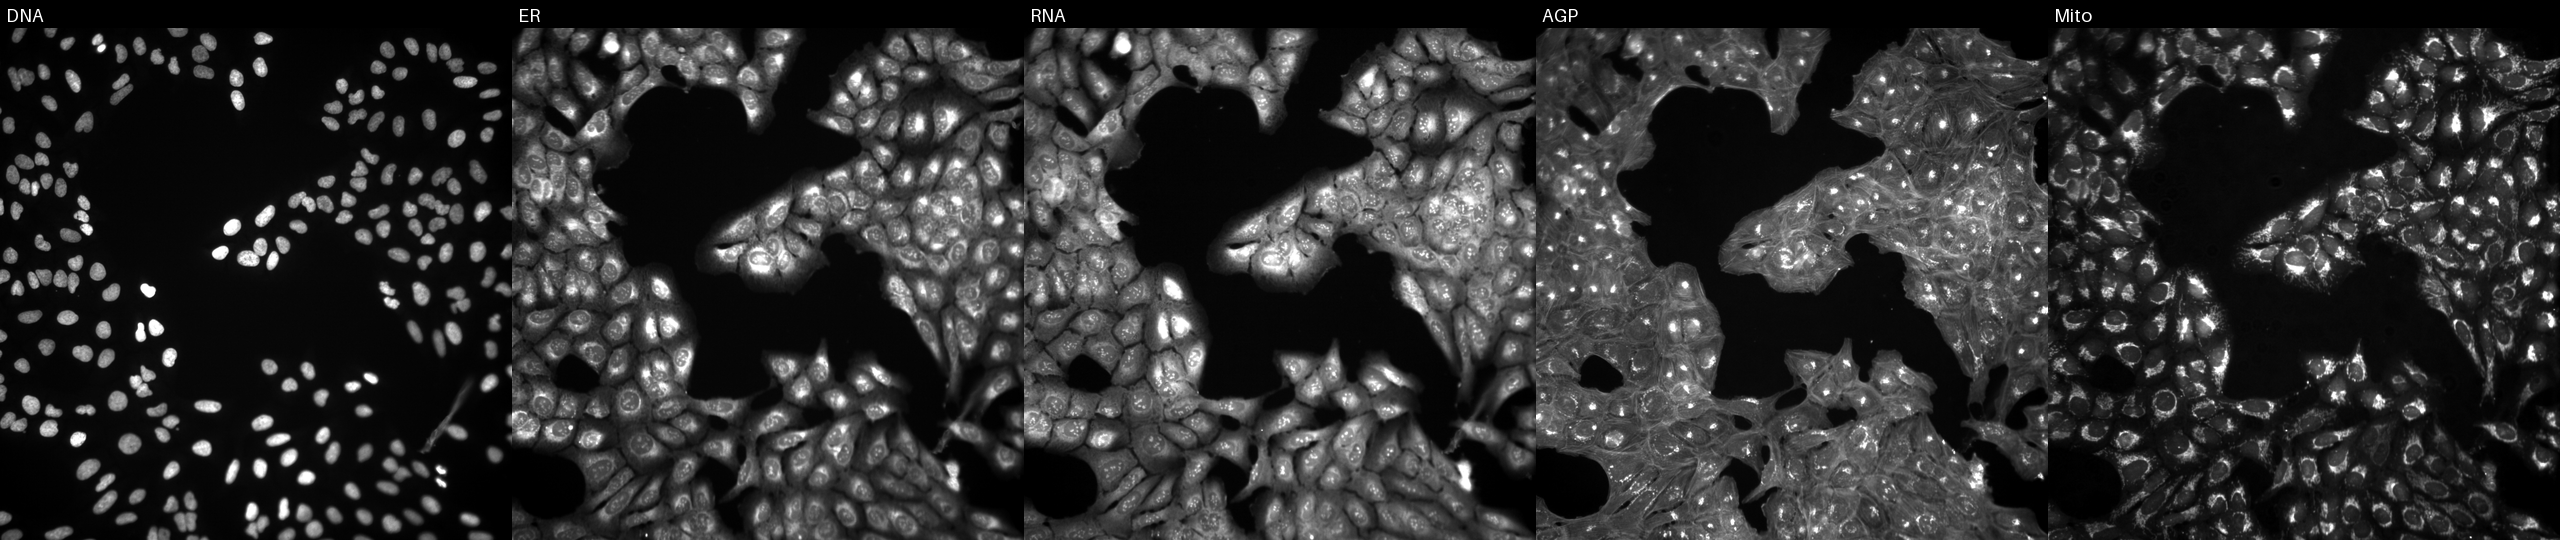
U2OS cells, Cell Painting assay, treated with DMSO vehicle only (negative control) (JUMP id JCP2022_033924). Panels show, left to right, Hoechst 33342, concanavalin A, SYTO 14, phalloidin and WGA, MitoTracker. Each panel is percentile-stretched 16-bit fluorescence.